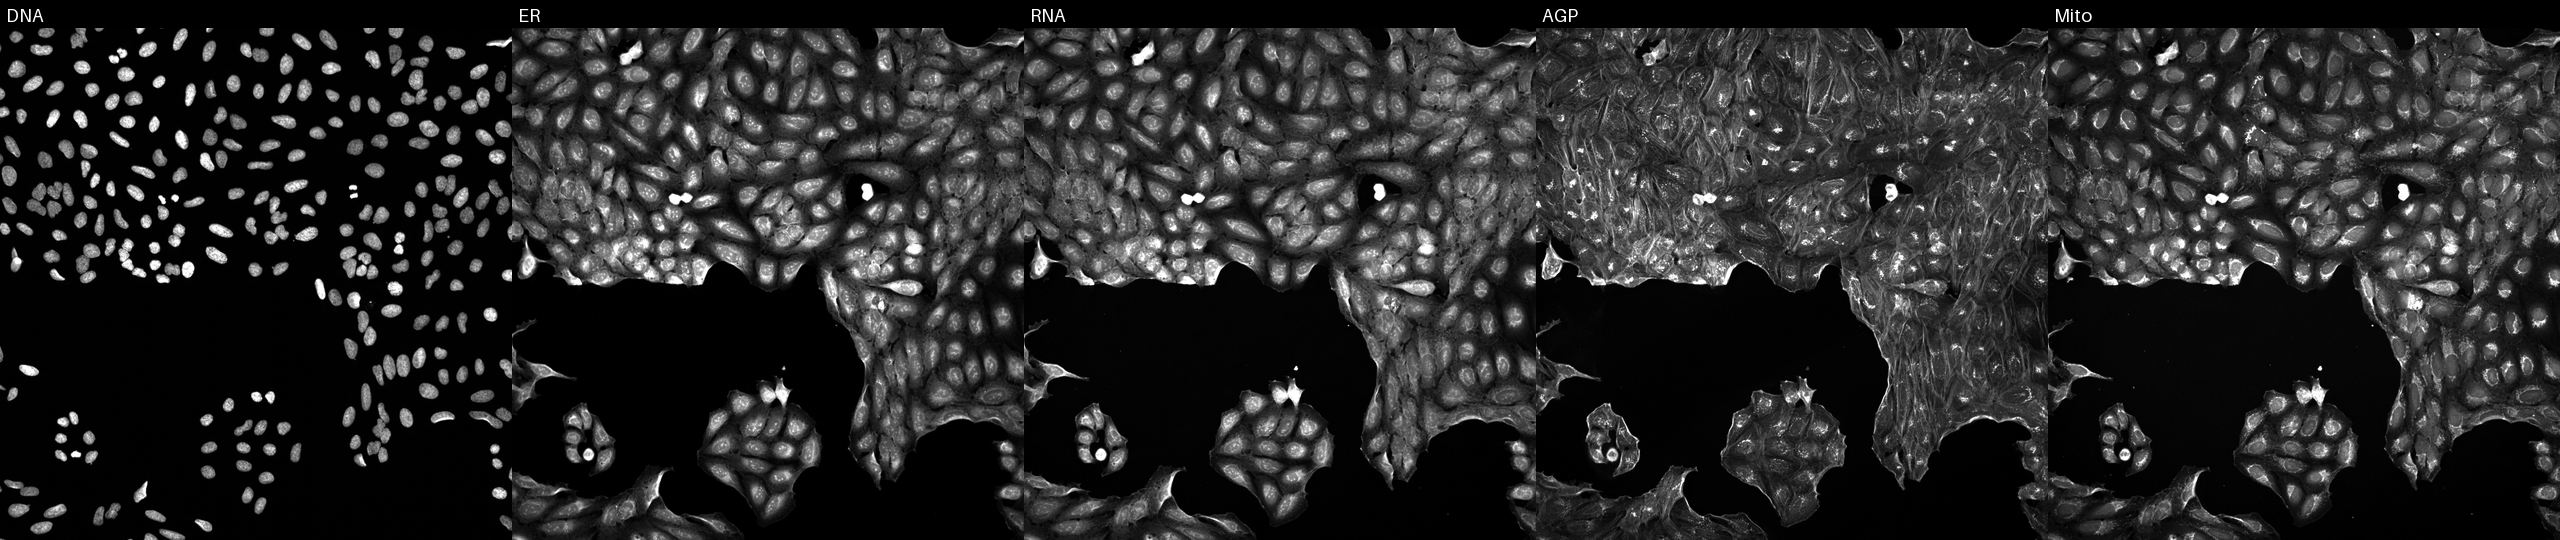
Five-channel Cell Painting image of U2OS cells perturbed with a small-molecule compound. Channels (left→right): DNA (nuclei); ER (endoplasmic reticulum); RNA (nucleoli and cytoplasmic RNA); AGP (actin cytoskeleton, Golgi, and plasma membrane); Mito (mitochondria). Source 5, plate APTJUM105, well E03.